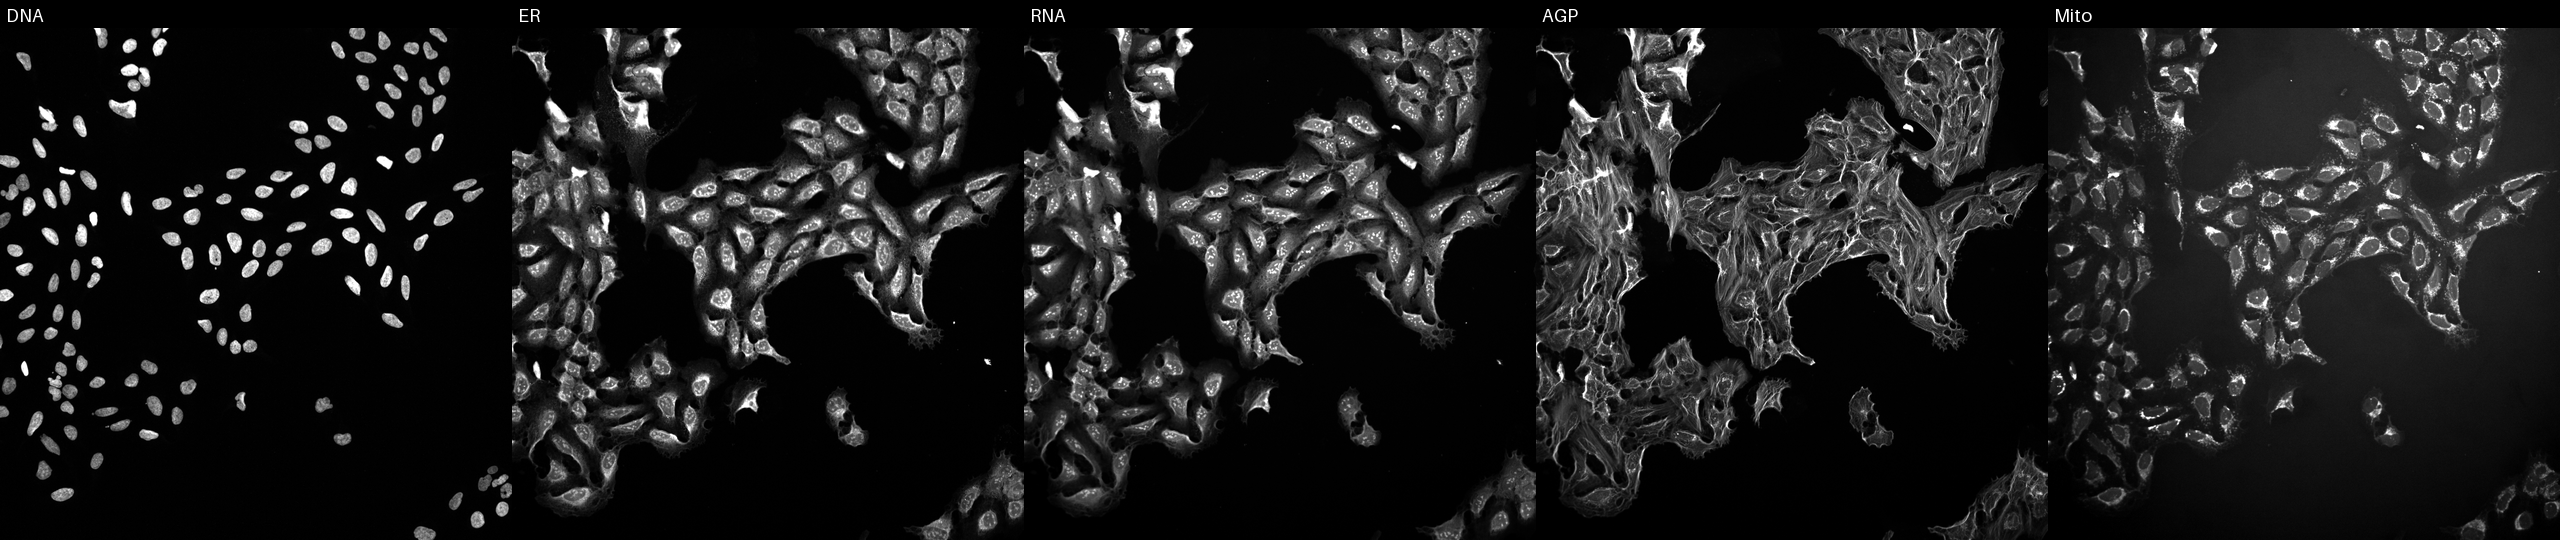
High-content fluorescence microscopy (Cell Painting). Cell line: U2OS. Perturbation: perturbed with a small-molecule compound (InChIKey YYOOFJZTRCPVFD-UHFFFAOYSA-N). The five panels, left to right, show DNA (nuclei); ER (endoplasmic reticulum); RNA (nucleoli and cytoplasmic RNA); AGP (actin cytoskeleton, Golgi, and plasma membrane); Mito (mitochondria).